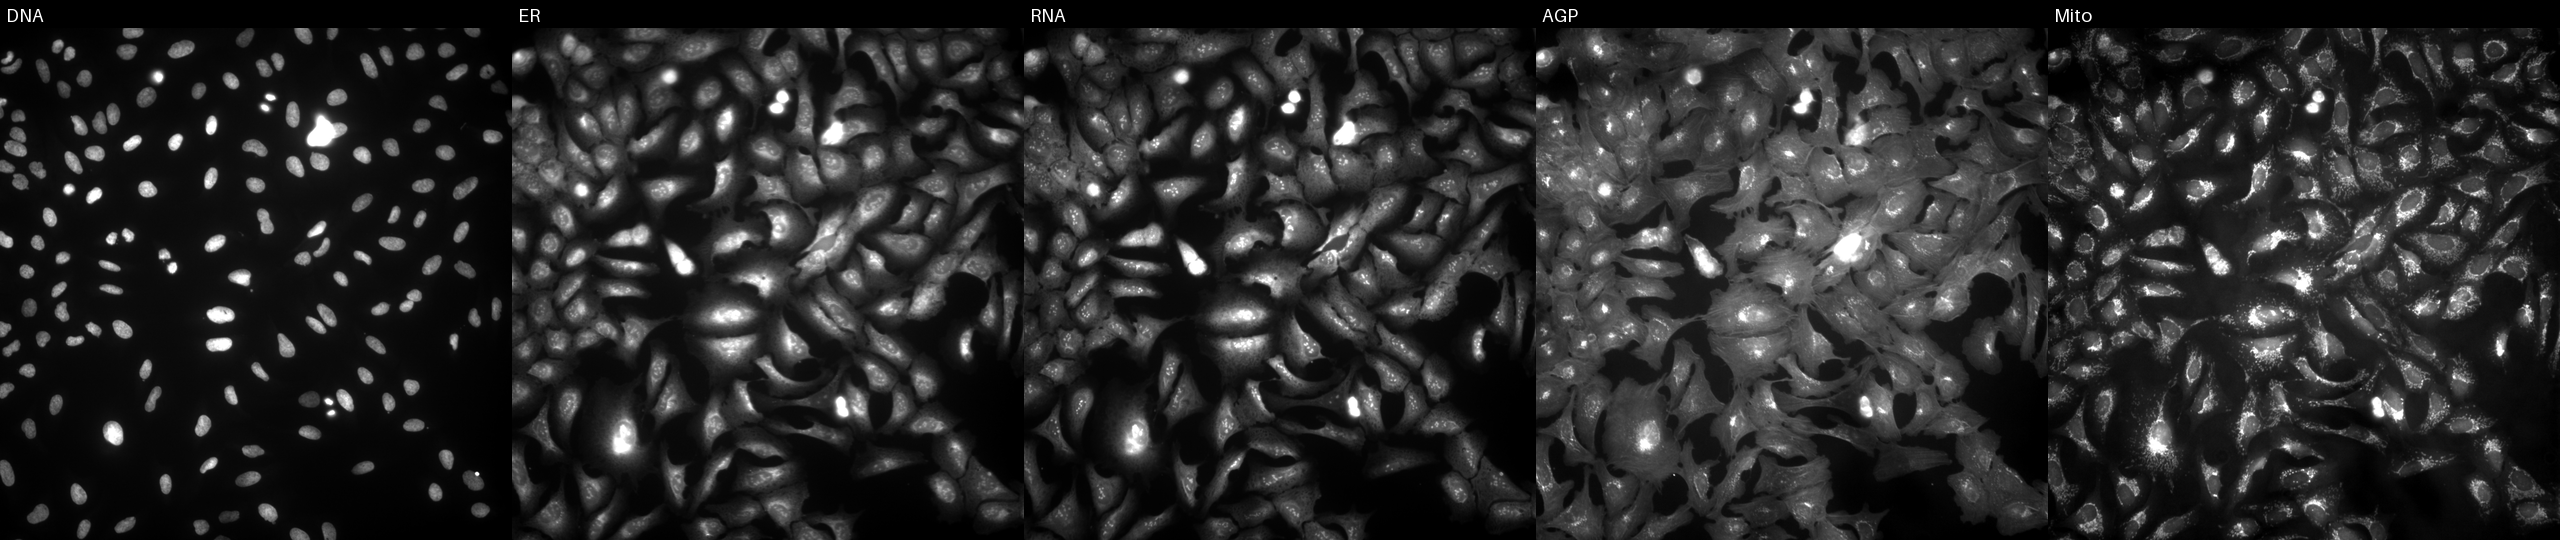
U2OS cells, Cell Painting assay, overexpressing CAMK4 via ORF transduction (JUMP id JCP2022_905540). From left to right: DNA (nuclei); ER (endoplasmic reticulum); RNA (nucleoli and cytoplasmic RNA); AGP (actin cytoskeleton, Golgi, and plasma membrane); Mito (mitochondria). Each panel is percentile-stretched 16-bit fluorescence.